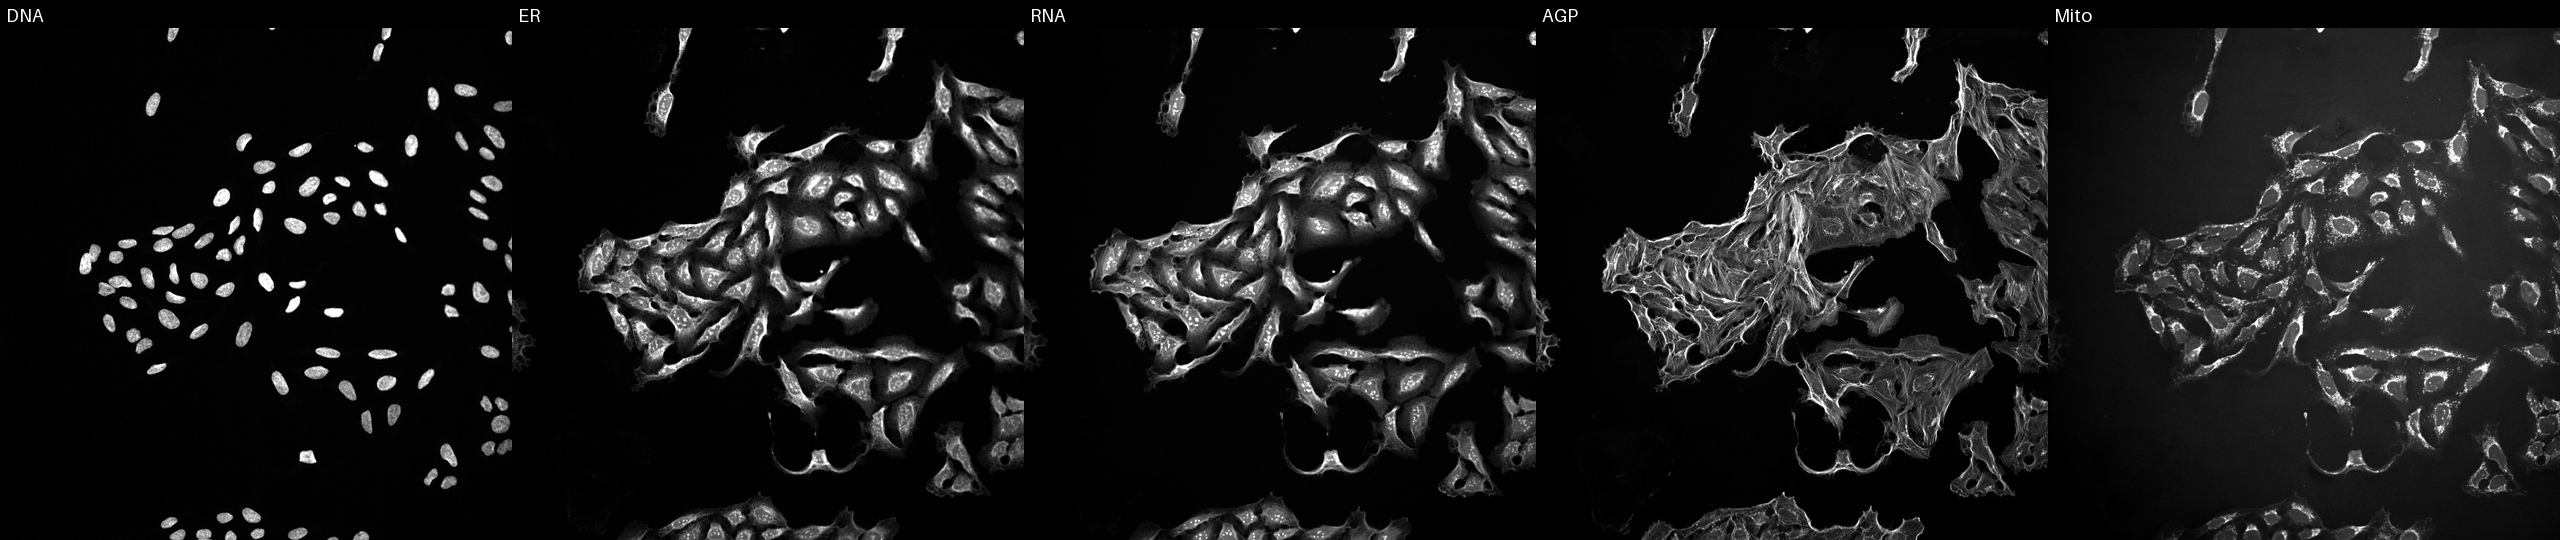
High-content fluorescence microscopy (Cell Painting). Cell line: U2OS. Perturbation: exposed to a small-molecule compound (InChIKey PHLBKPHSAVXXEF-UHFFFAOYSA-N). From left to right: DNA (nuclei); ER (endoplasmic reticulum); RNA (nucleoli and cytoplasmic RNA); AGP (actin cytoskeleton, Golgi, and plasma membrane); Mito (mitochondria). Source 10, plate Dest210726-160150, well L16.